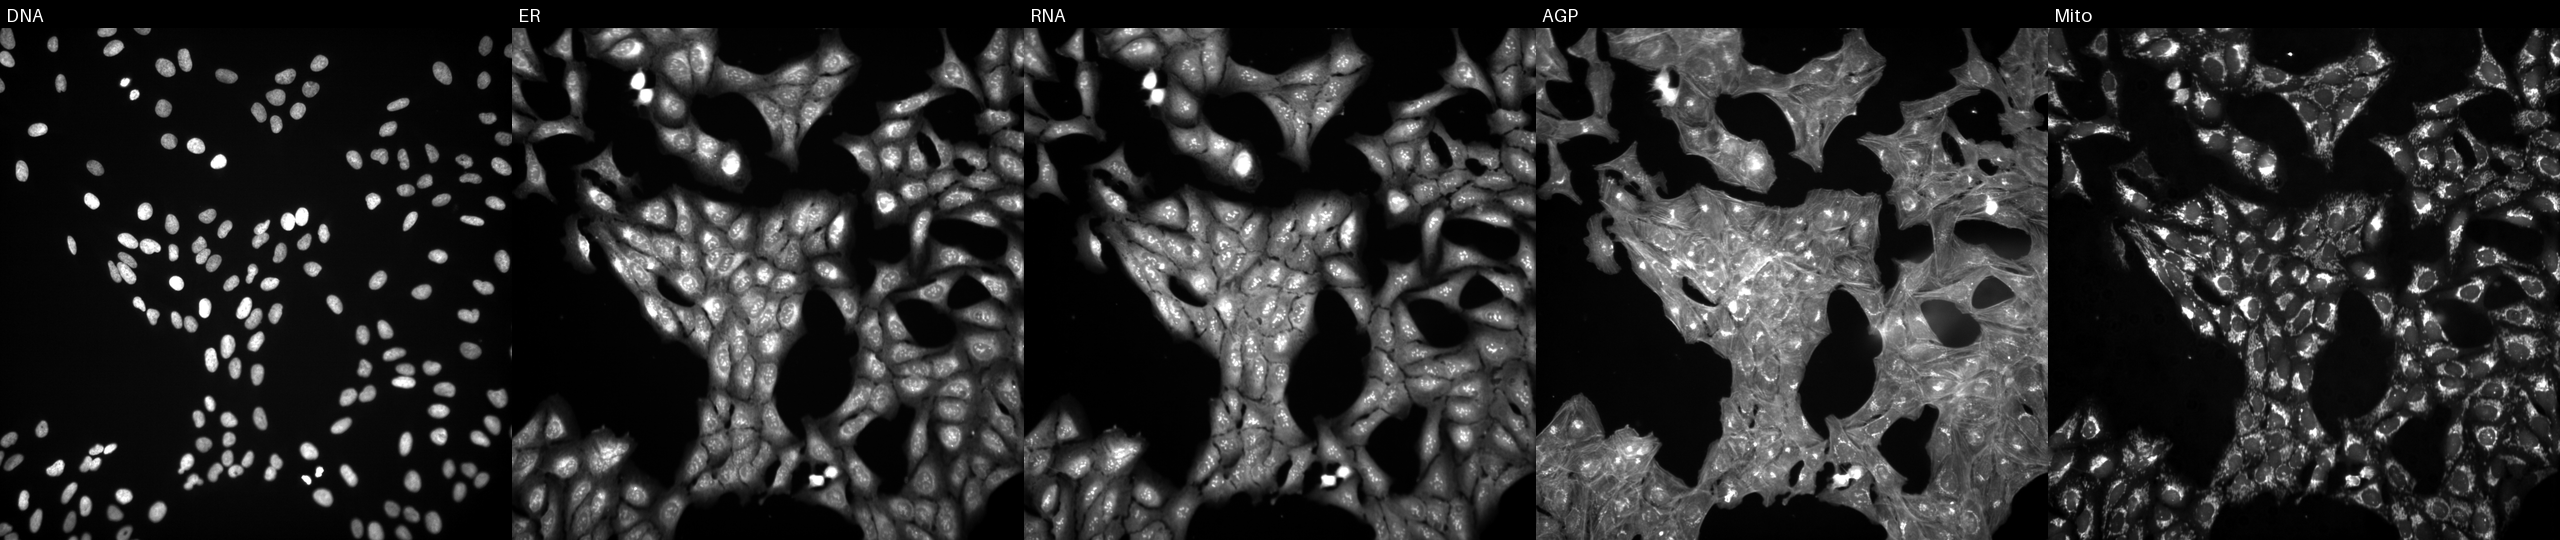
This image strip shows the five Cell Painting channels for a single field of U2OS cells perturbed with a small-molecule compound (JUMP id JCP2022_062023). Channels (left→right): Hoechst 33342, concanavalin A, SYTO 14, phalloidin and WGA, MitoTracker.